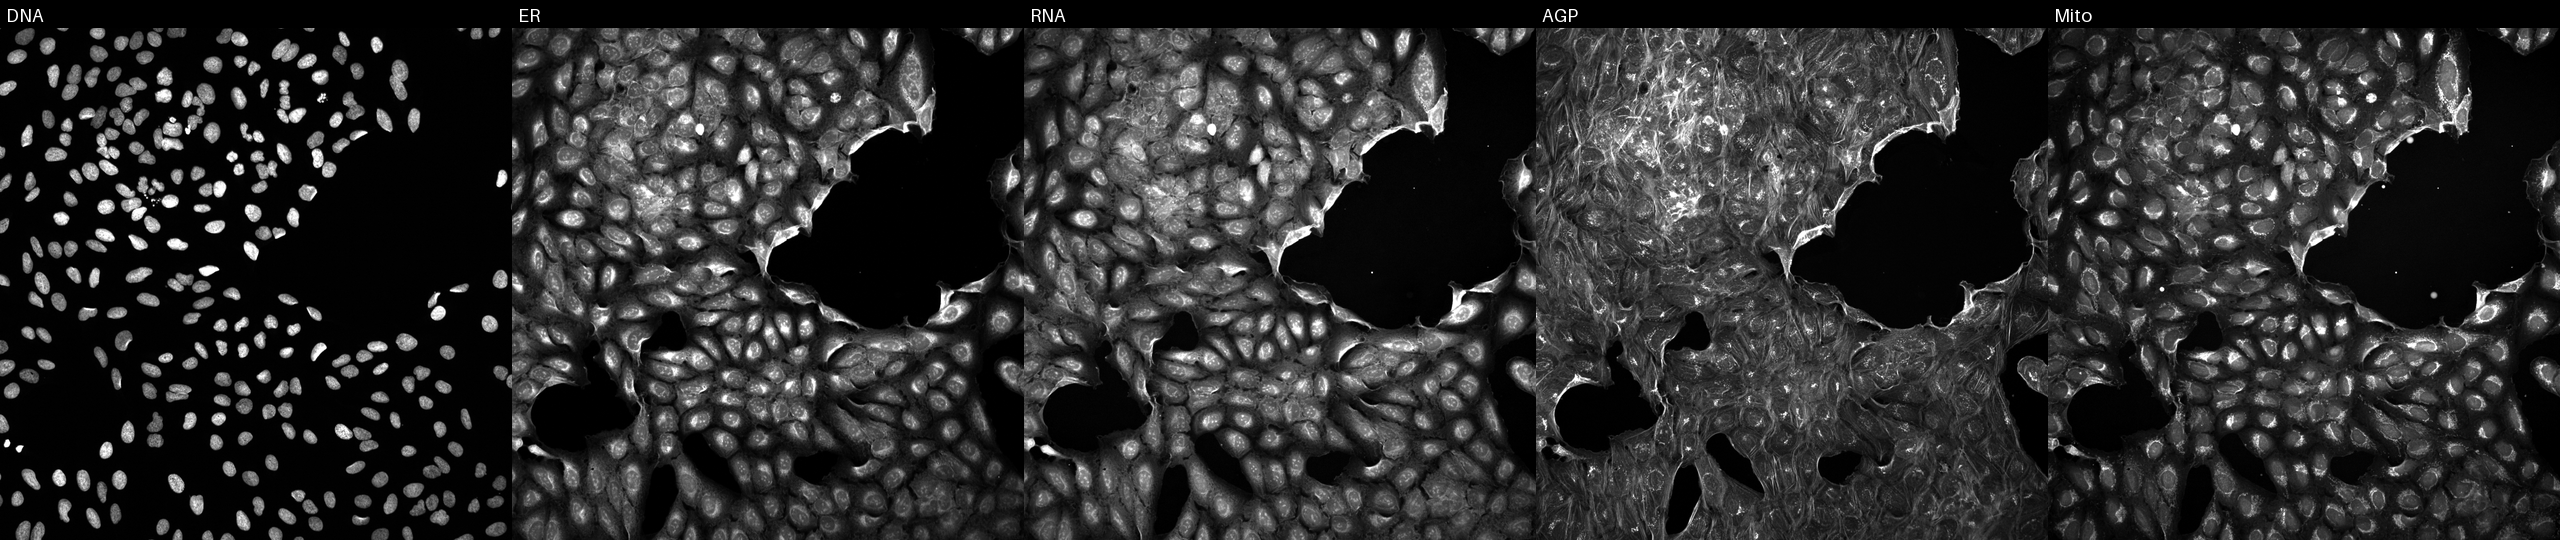
High-content fluorescence microscopy (Cell Painting). Cell line: U2OS. Perturbation: treated with a small-molecule compound (InChIKey PYNXFZCZUAOOQC-UHFFFAOYSA-N) (JUMP id JCP2022_071811). The five panels, left to right, show Hoechst 33342, concanavalin A, SYTO 14, phalloidin and WGA, MitoTracker. Source 5, plate ACPJUM051, well L18.